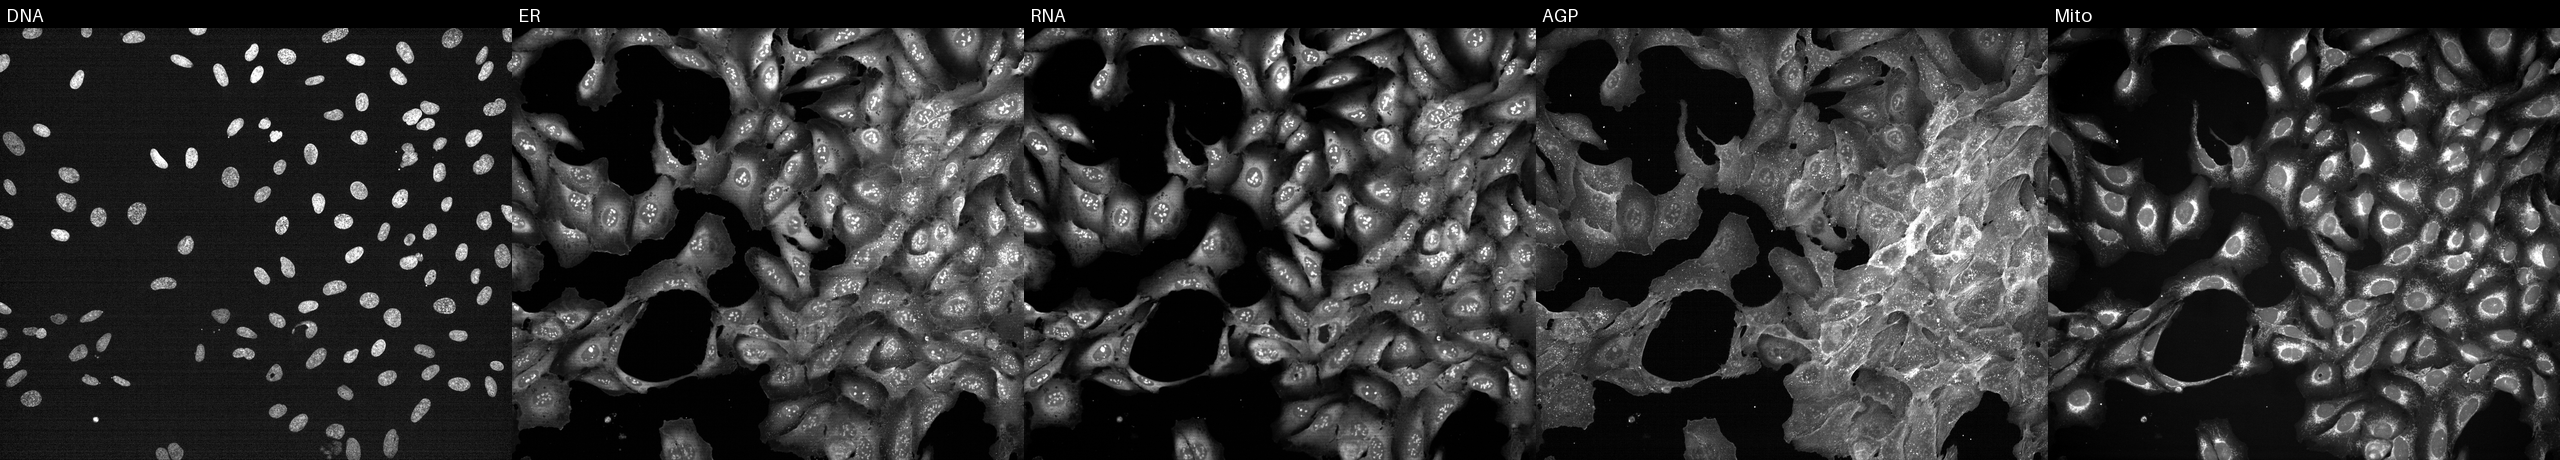
Channels (left→right): DNA, ER, RNA, AGP, and Mito. U2OS osteosarcoma cells perturbed with a small-molecule compound [SMILES: N=c1[nH]c(F)nc2c1ncn2C1OC(CO[PH](=O)(=O)O)C(O)C1O]. Cell Painting assay, JUMP-CP dataset. Source 7, plate CP3-SC1-25, well K05.